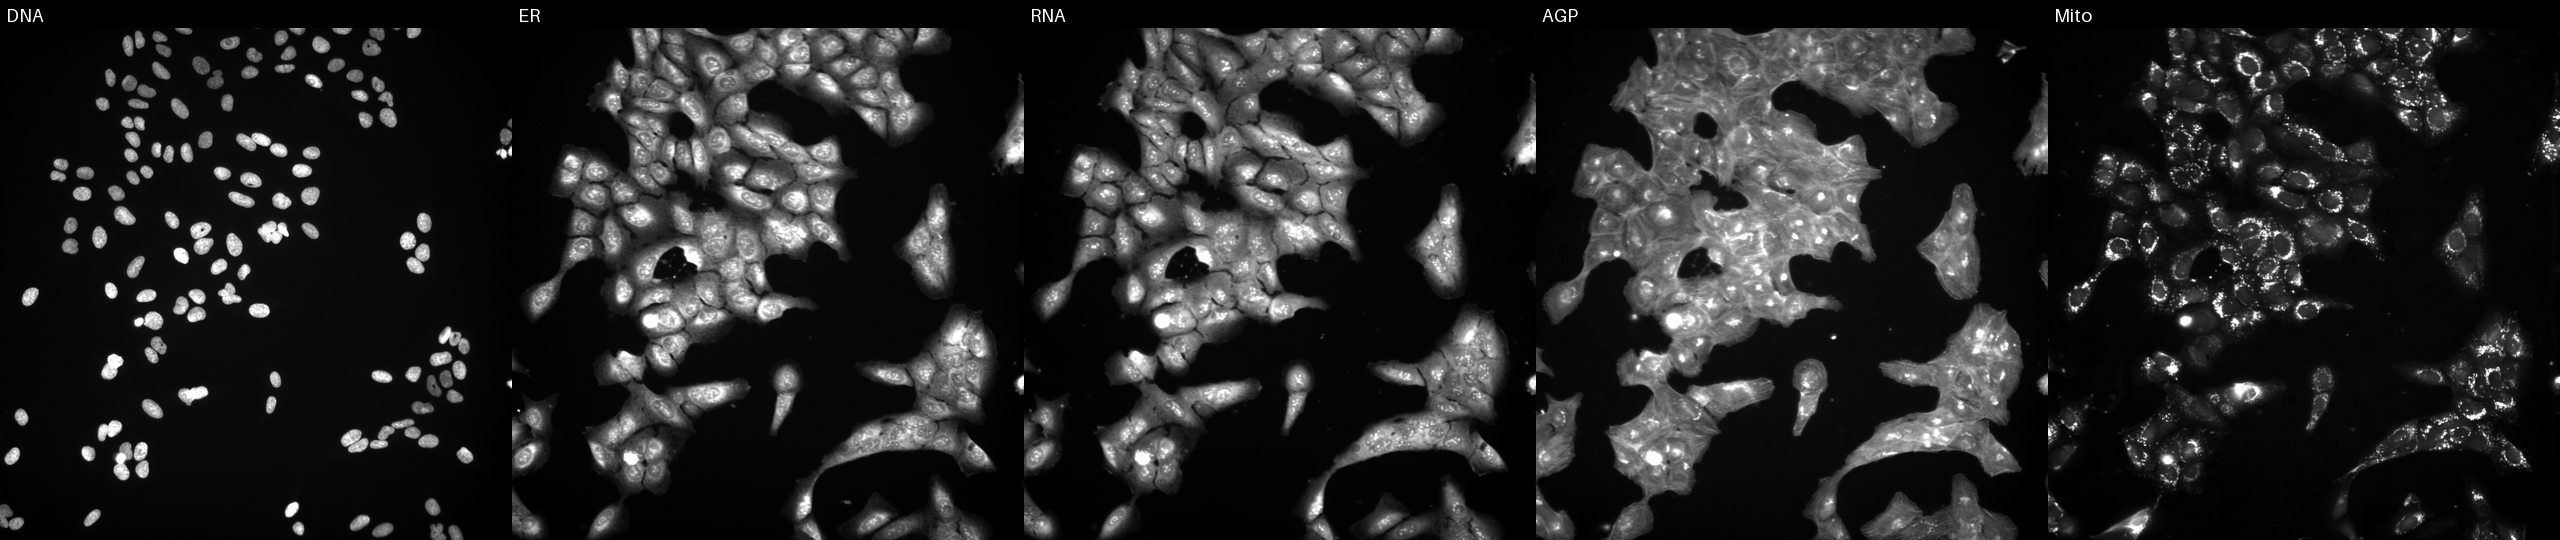
U2OS cells, Cell Painting assay, treated with a small-molecule compound (InChIKey WGZOTBUYUFBEPZ-UHFFFAOYSA-N) [SMILES: Cc1cccc(-c2[nH]c(C(C)(C)C)nc2-c2ccc3c(c2)OCO3)n1] (JUMP id JCP2022_098688). Channels (left→right): DNA, ER, RNA, AGP, and Mito. Each panel is percentile-stretched 16-bit fluorescence.